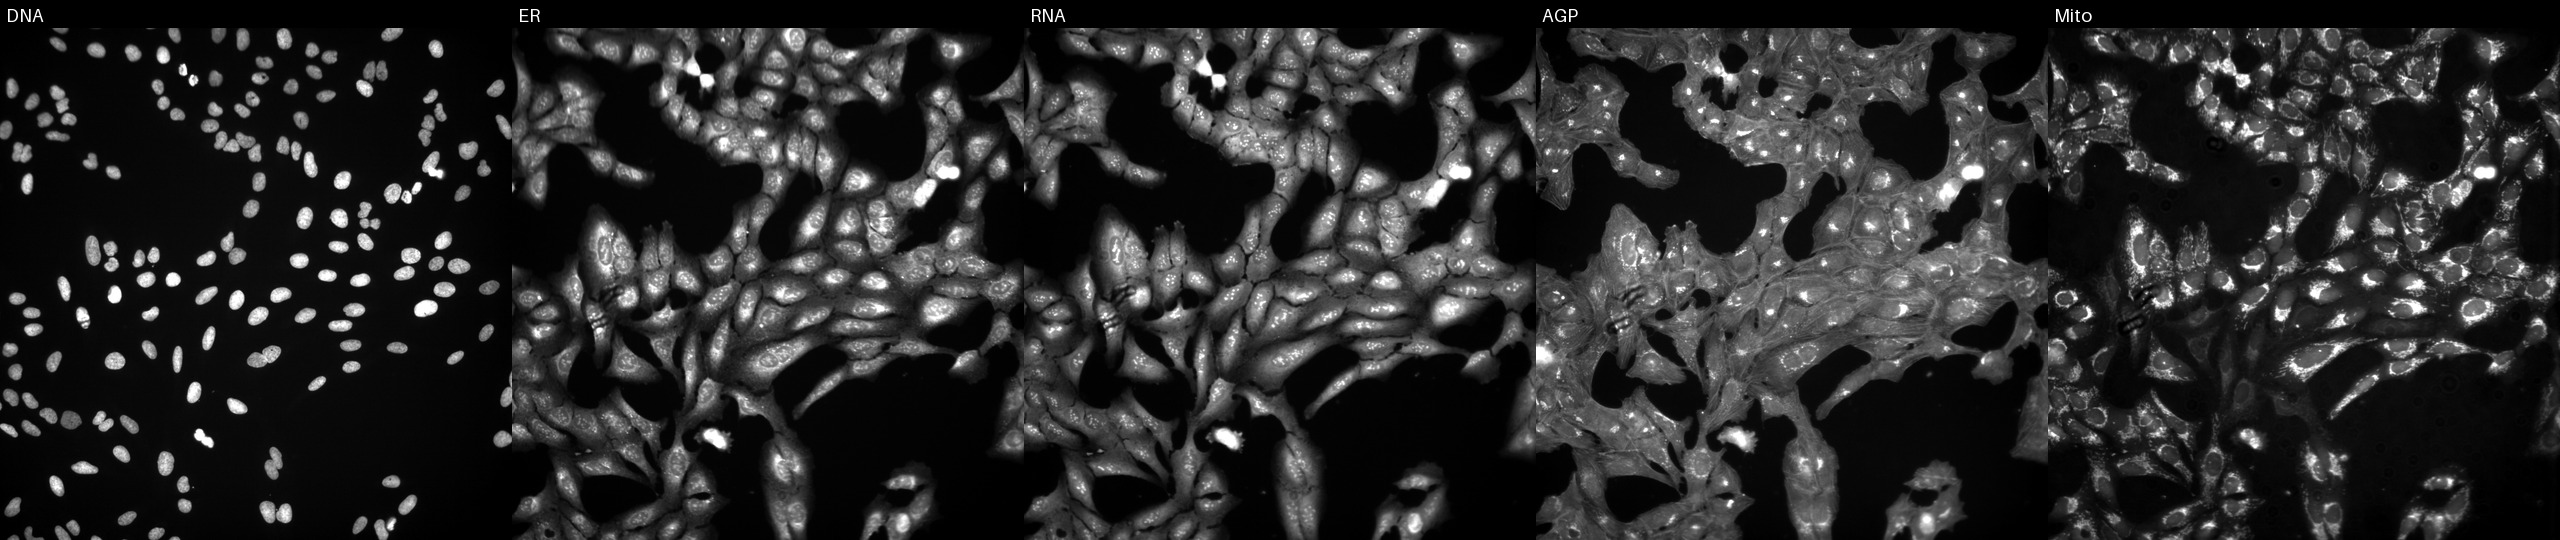
The five panels, left to right, show Hoechst 33342, concanavalin A, SYTO 14, phalloidin and WGA, MitoTracker. U2OS osteosarcoma cells treated with aloxistatin (positive-control compound). Cell Painting assay, JUMP-CP dataset. Source 3, plate BR5867a3, well A01.